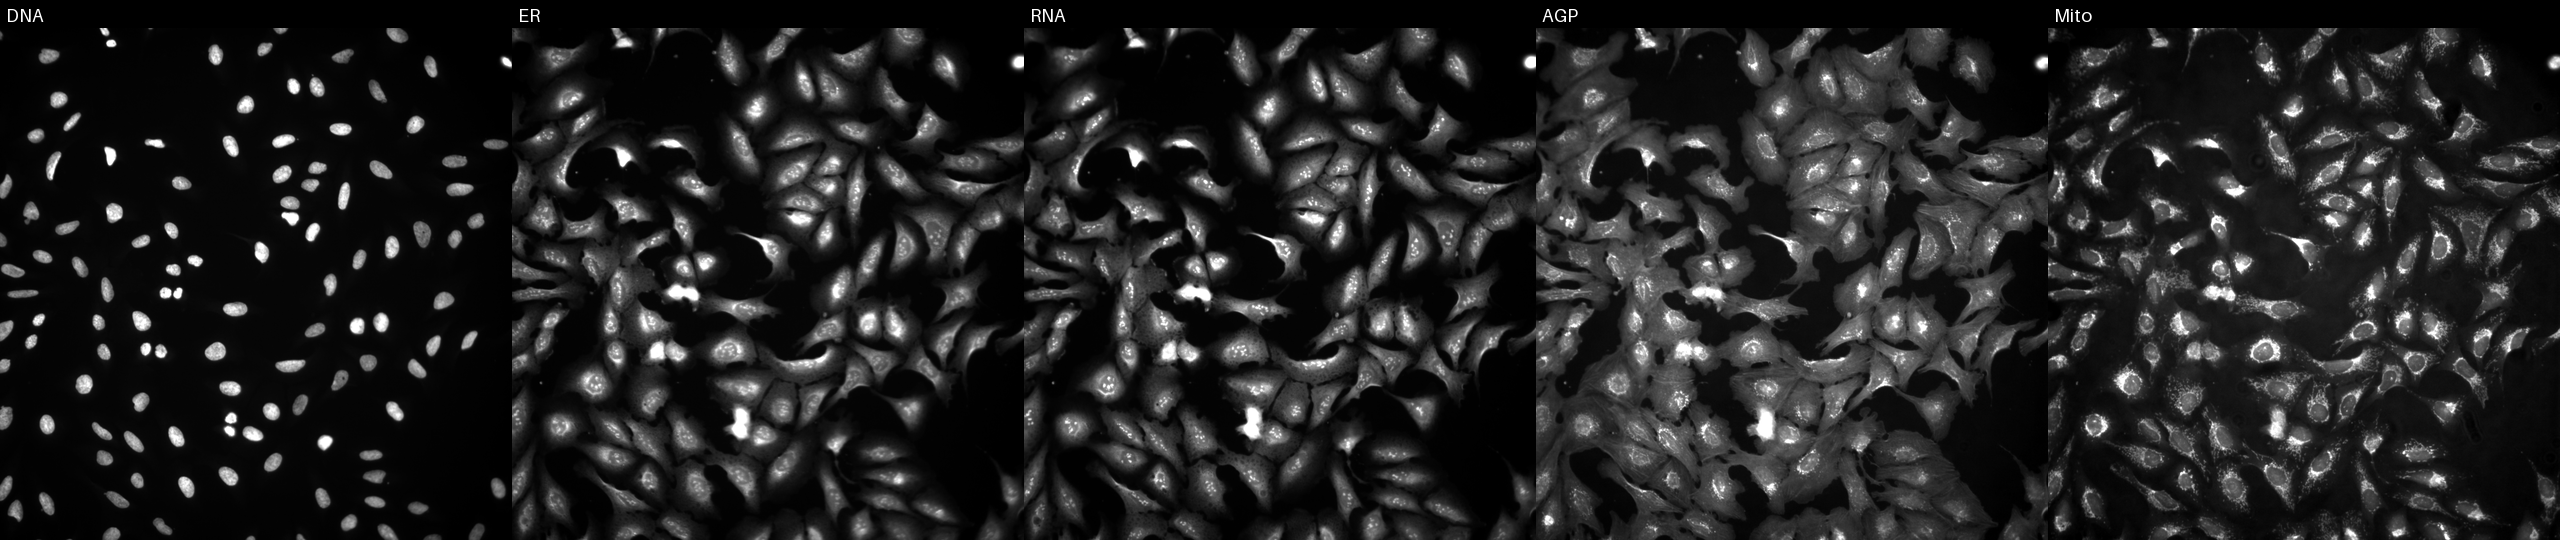
Panels show, left to right, DNA (nuclei); ER (endoplasmic reticulum); RNA (nucleoli and cytoplasmic RNA); AGP (actin cytoskeleton, Golgi, and plasma membrane); Mito (mitochondria). U2OS osteosarcoma cells overexpressing USP14 via ORF transduction (JUMP id JCP2022_901943). Cell Painting assay, JUMP-CP dataset.